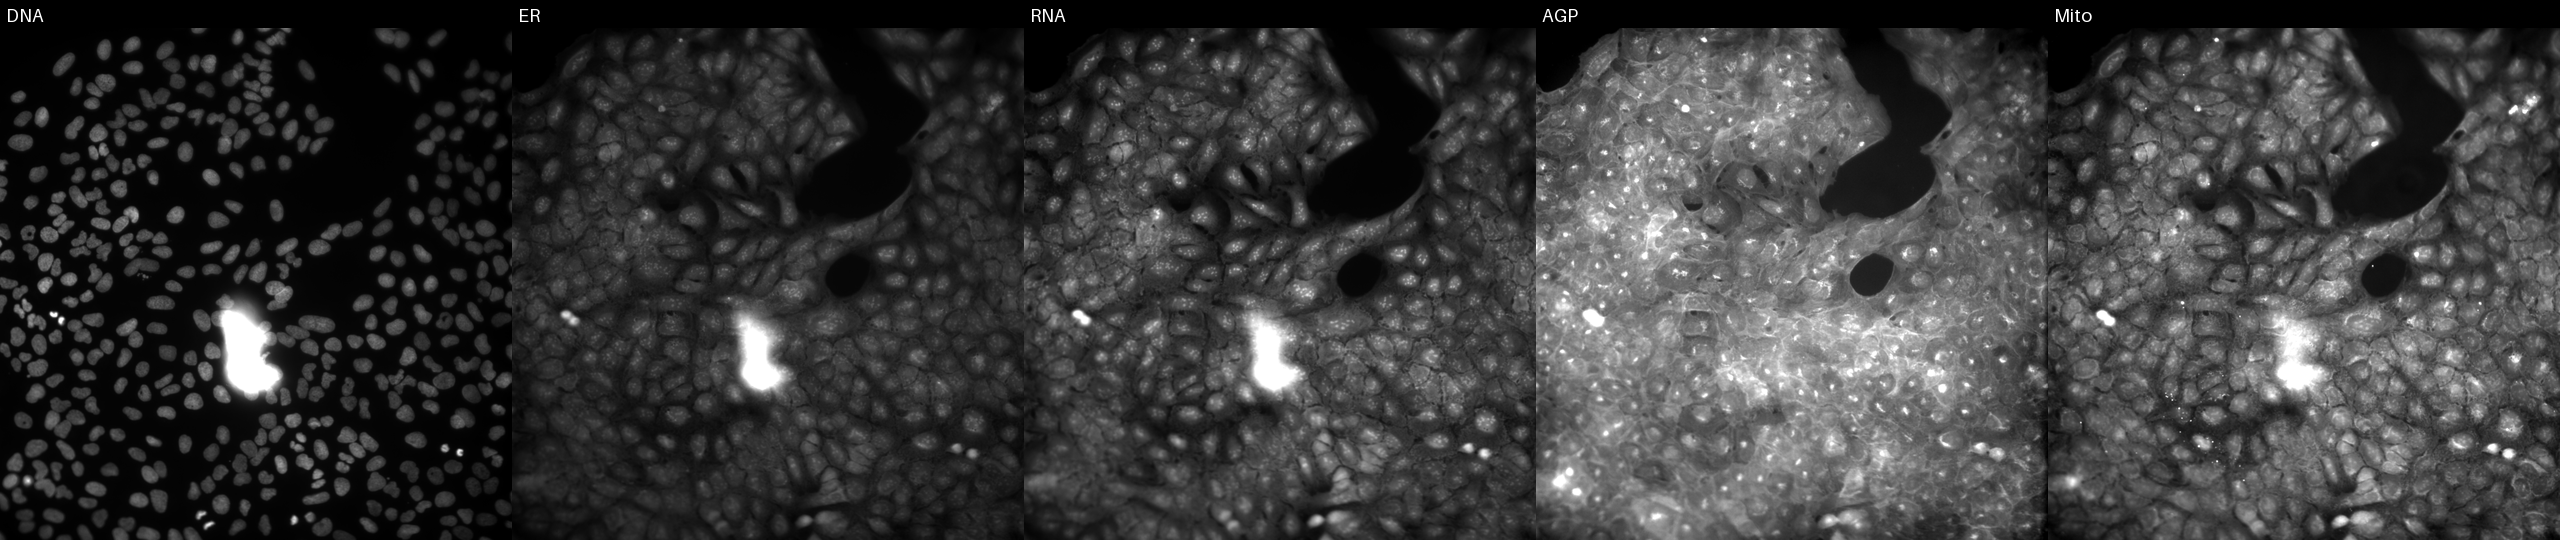
This image strip shows the five Cell Painting channels for a single field of U2OS cells exposed to a small-molecule compound (InChIKey LOERDRAJGKDDBC-UHFFFAOYSA-N) (JUMP id JCP2022_050681). Panels show, left to right, Hoechst 33342, concanavalin A, SYTO 14, phalloidin and WGA, MitoTracker.